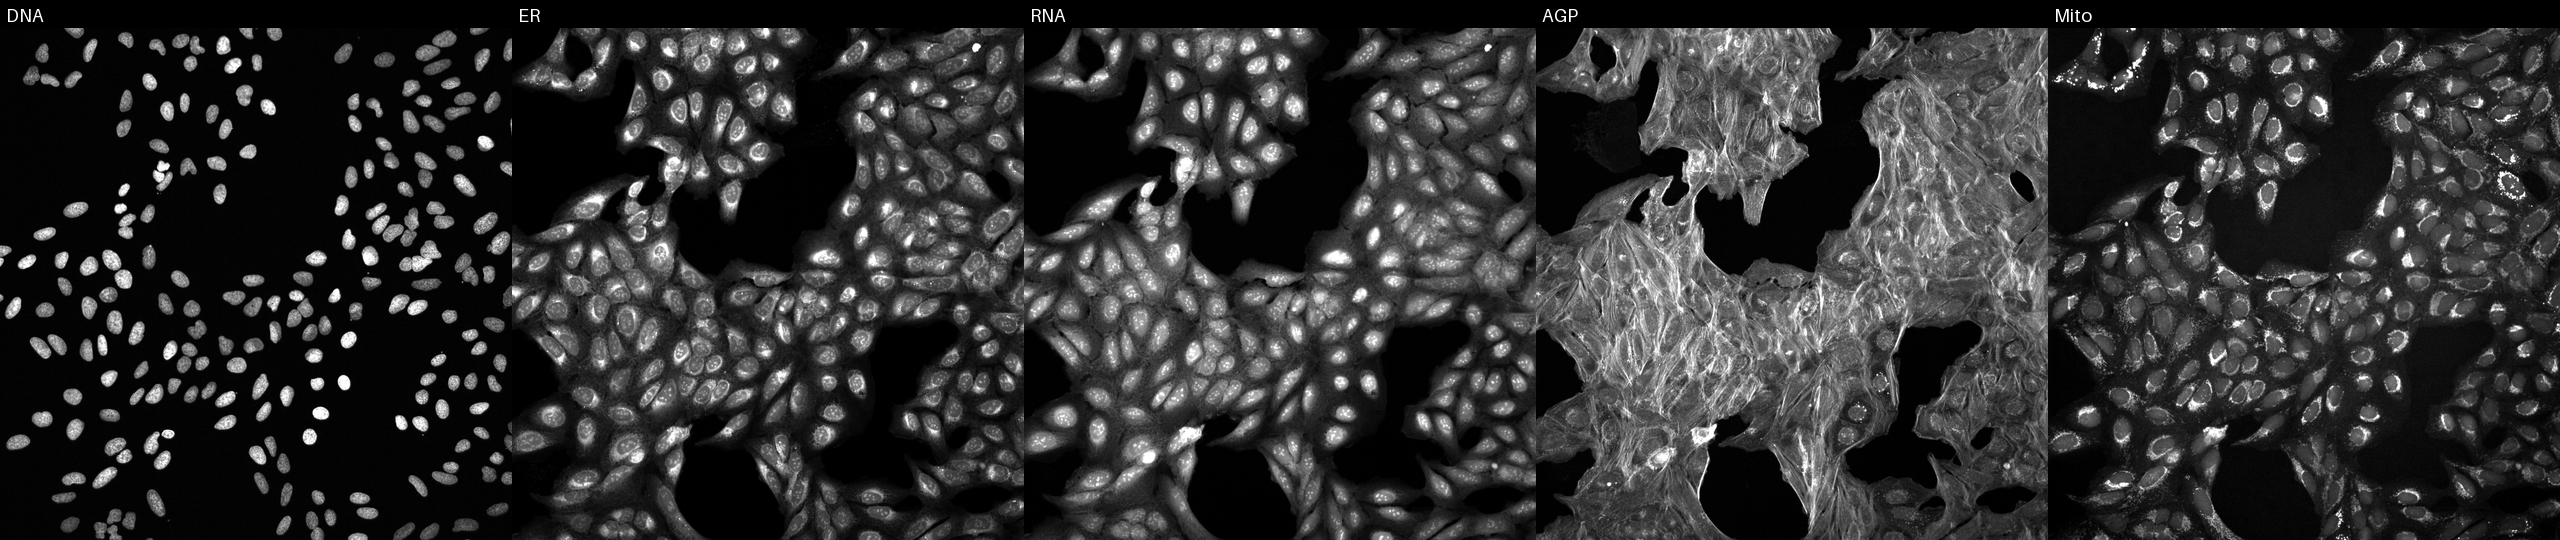
Five-channel Cell Painting image of U2OS cells treated with a small-molecule compound [SMILES: Cc1noc2nc(-c3ccc4c(c3)OCO4)cc(C(=O)N=c3[nH]ccs3)c12]. Channels (left→right): DNA (nuclei); ER (endoplasmic reticulum); RNA (nucleoli and cytoplasmic RNA); AGP (actin cytoskeleton, Golgi, and plasma membrane); Mito (mitochondria).